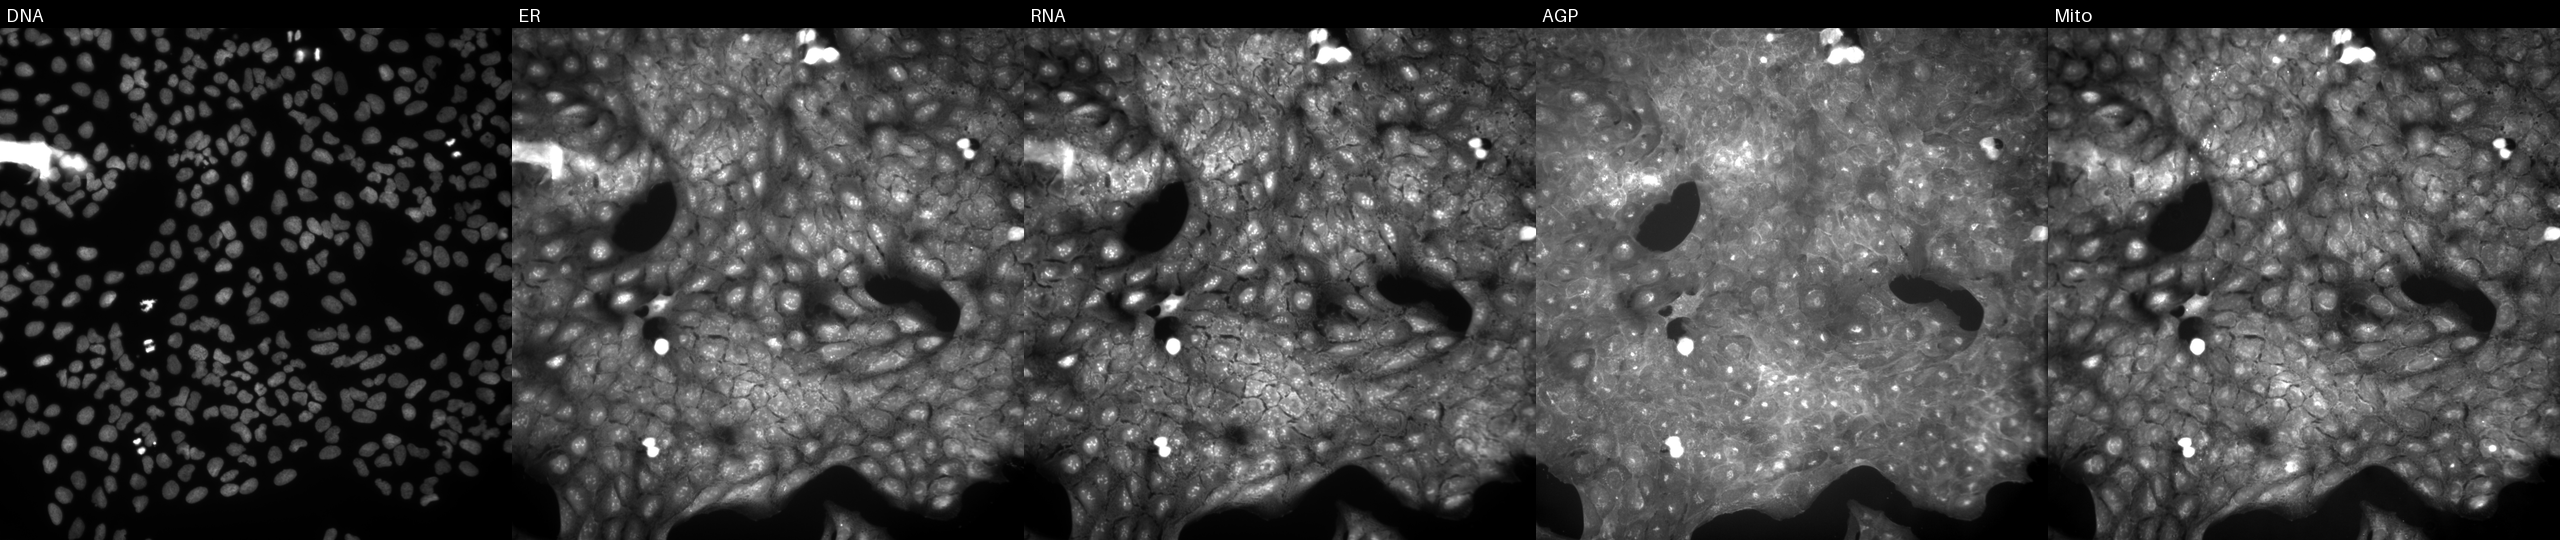
Five-channel Cell Painting image of U2OS cells treated with a small-molecule compound (InChIKey LBDVFICHPJWDIZ-UHFFFAOYSA-N). The five panels, left to right, show Hoechst 33342, concanavalin A, SYTO 14, phalloidin and WGA, MitoTracker.